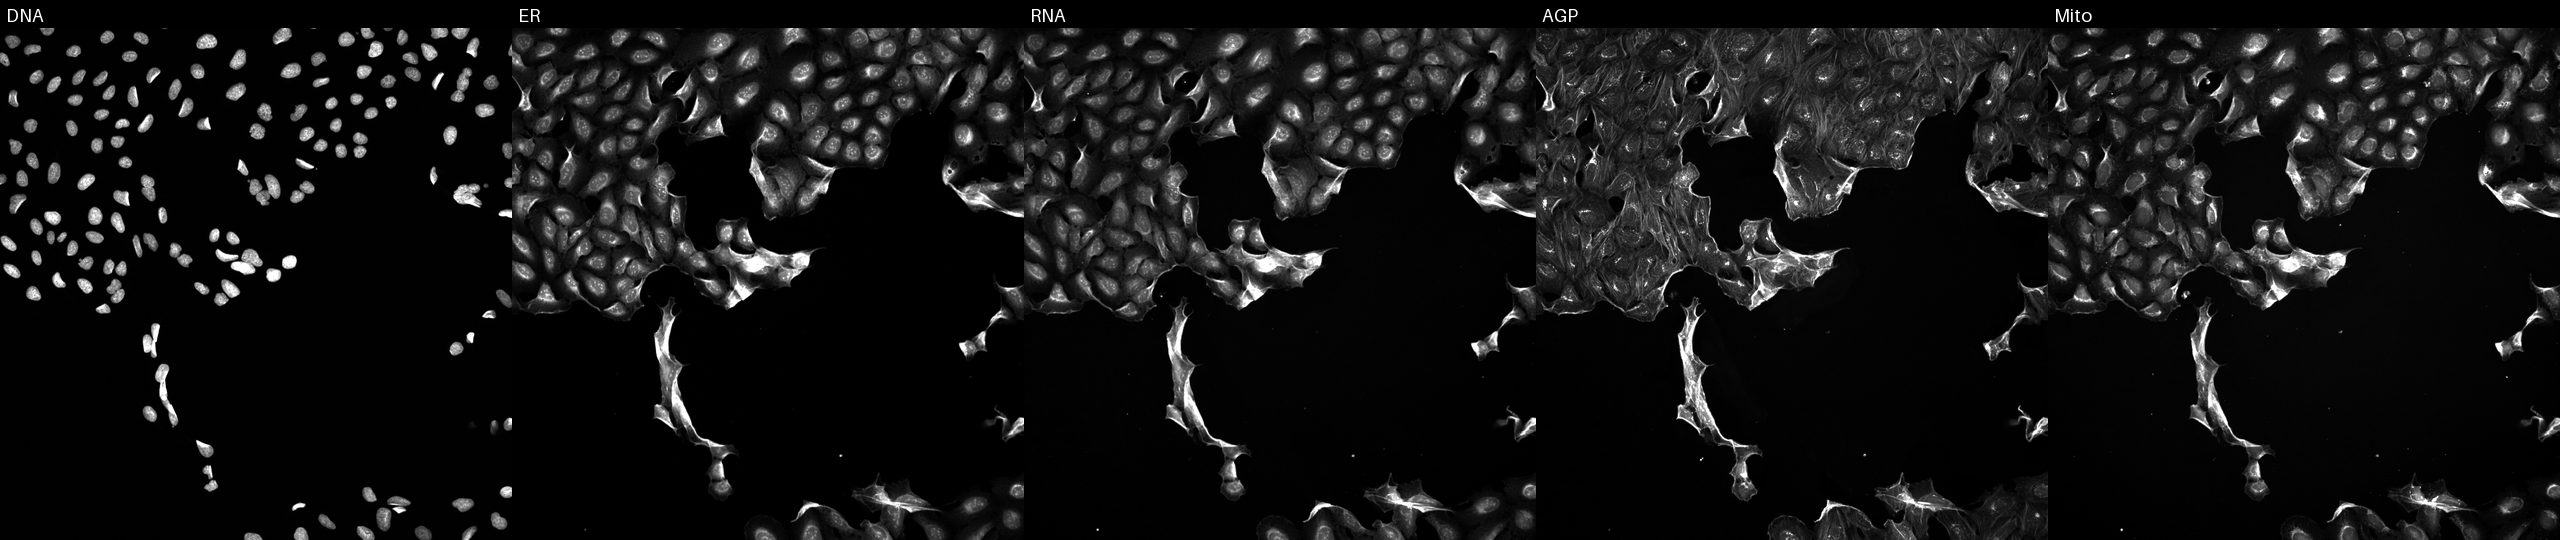
U2OS cells, Cell Painting assay, exposed to the positive-control compound TC-S-7004 (JUMP id JCP2022_012818). Panels show, left to right, DNA (nuclei); ER (endoplasmic reticulum); RNA (nucleoli and cytoplasmic RNA); AGP (actin cytoskeleton, Golgi, and plasma membrane); Mito (mitochondria). Each panel is percentile-stretched 16-bit fluorescence. Source 5, plate APTJUM105, well H01.